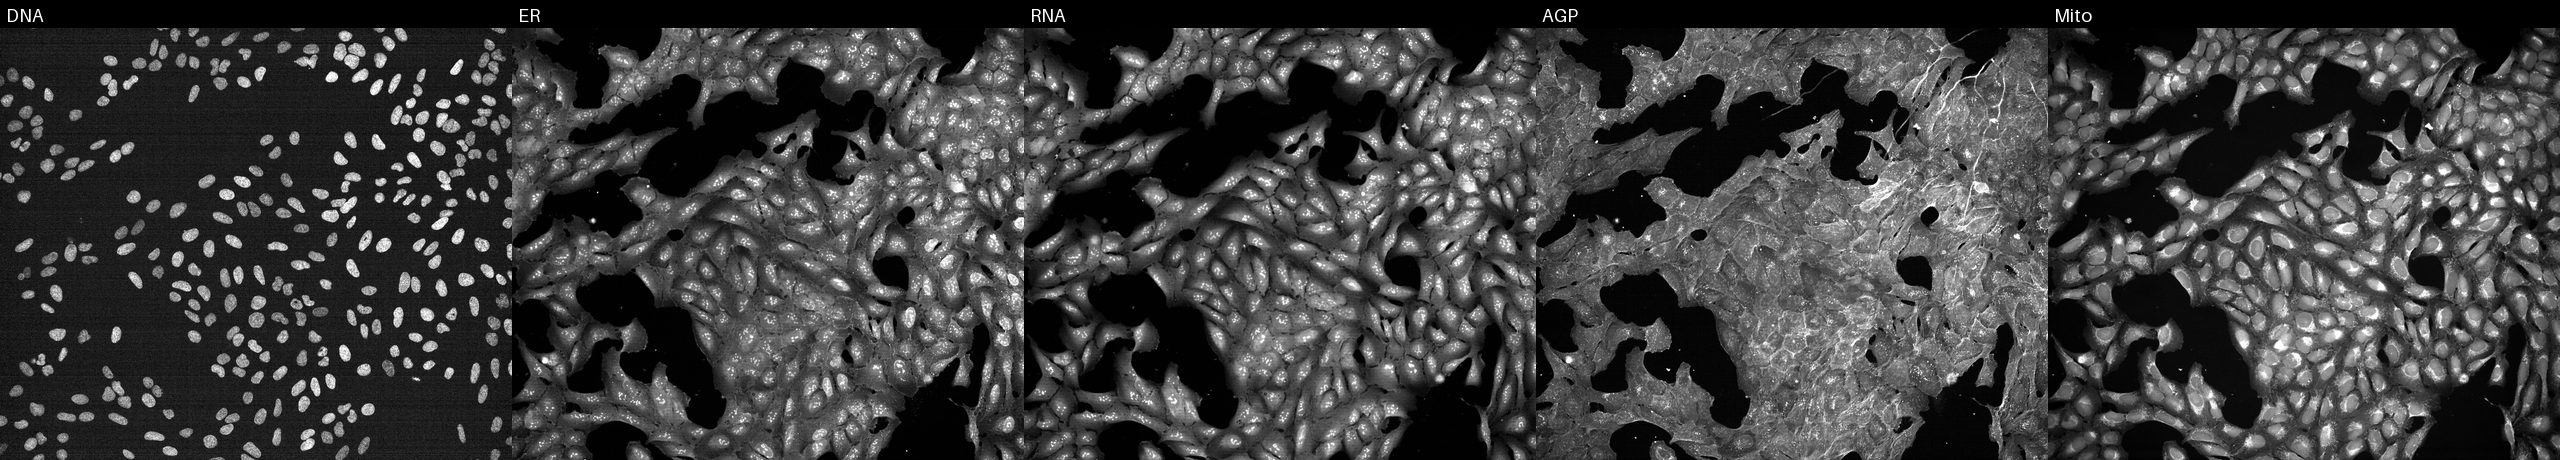
U2OS cells, Cell Painting assay, treated with DMSO vehicle only (negative control). The five panels, left to right, show DNA, ER, RNA, AGP, and Mito. Each panel is percentile-stretched 16-bit fluorescence.